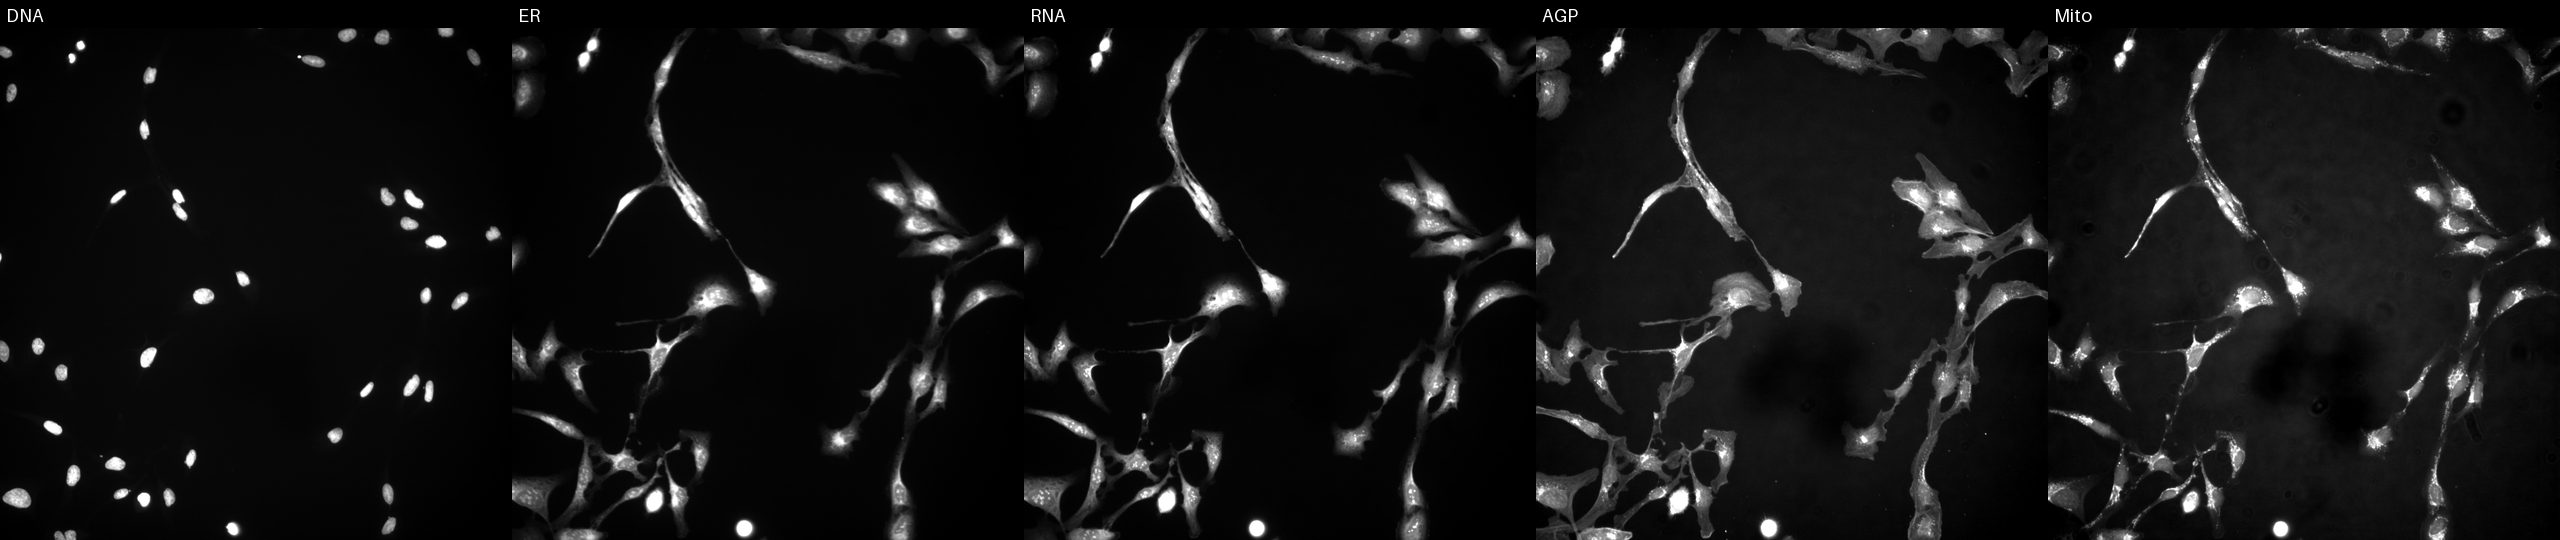
This image strip shows the five Cell Painting channels for a single field of U2OS cells overexpressing TAGAP via ORF transduction (JUMP id JCP2022_904425). From left to right: DNA, ER, RNA, AGP, and Mito.